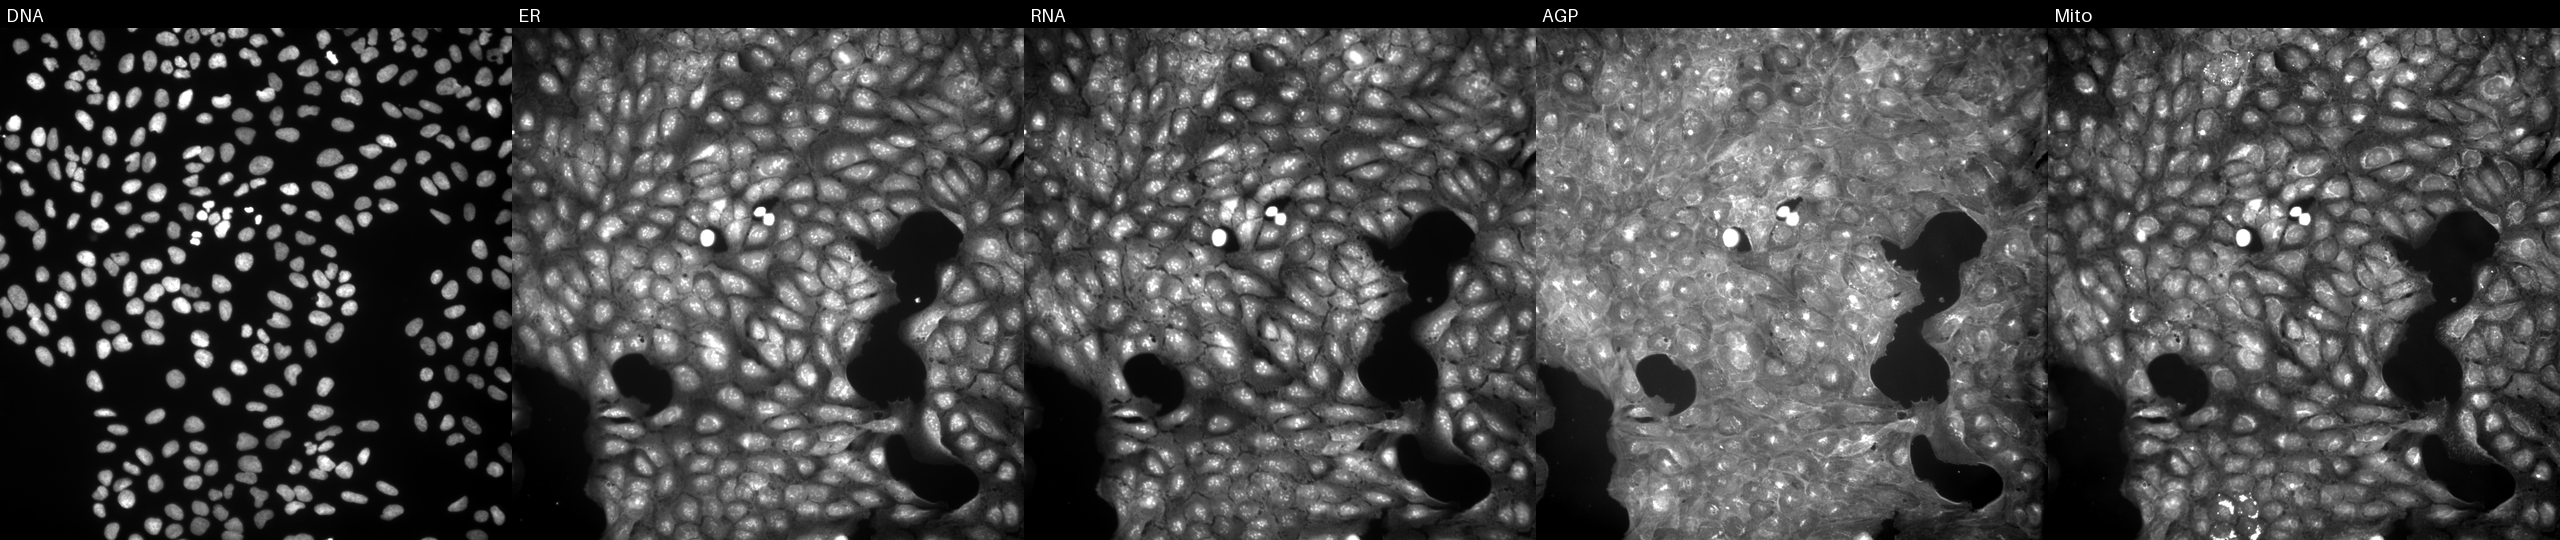
High-content fluorescence microscopy (Cell Painting). Cell line: U2OS. Perturbation: treated with a small-molecule compound (JUMP id JCP2022_026796). From left to right: DNA (nuclei); ER (endoplasmic reticulum); RNA (nucleoli and cytoplasmic RNA); AGP (actin cytoskeleton, Golgi, and plasma membrane); Mito (mitochondria). Source 9, plate GR00003382, well C37.